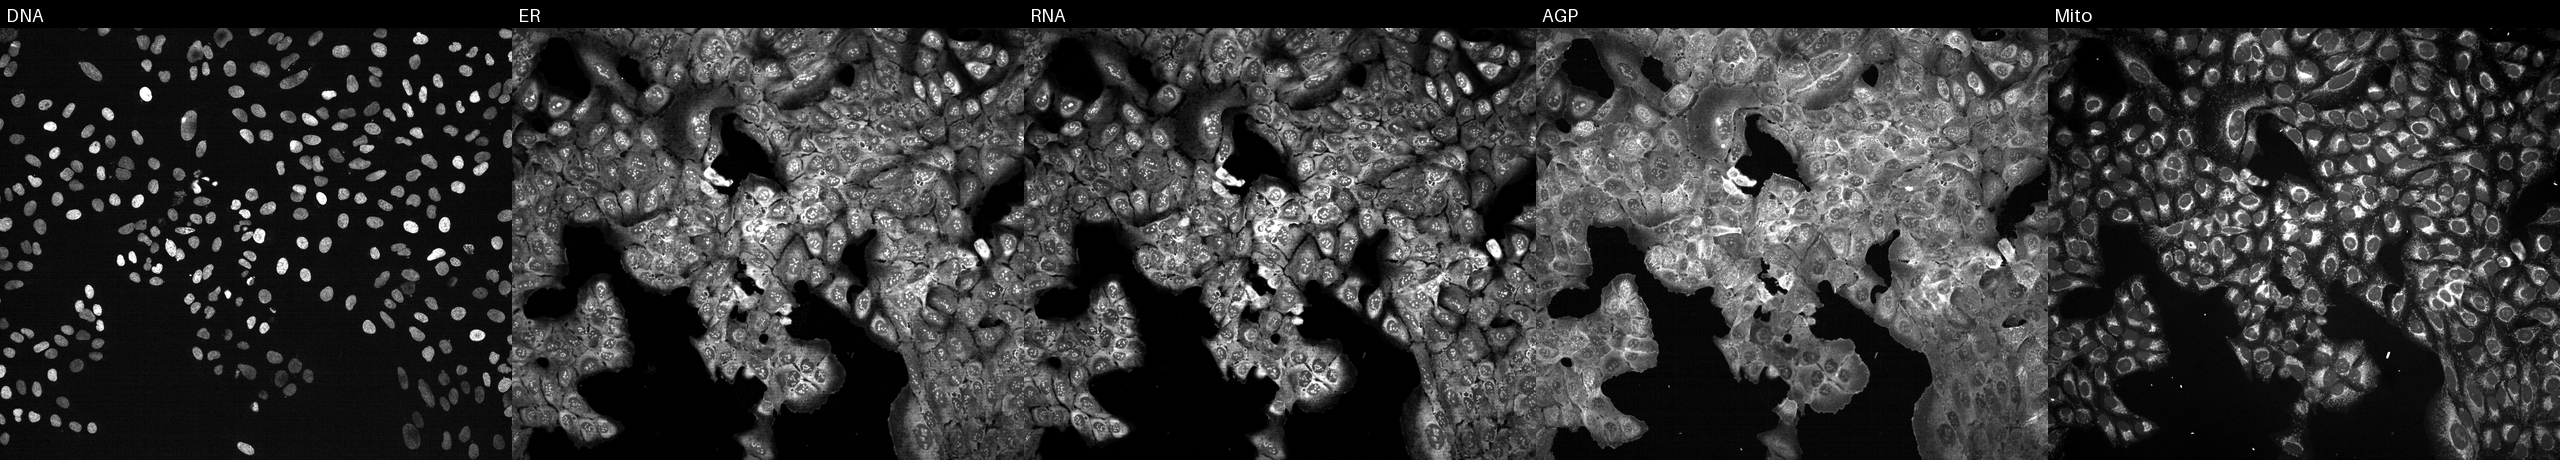
U2OS cells, Cell Painting assay, following CRISPR knockout of CCL14. From left to right: Hoechst 33342, concanavalin A, SYTO 14, phalloidin and WGA, MitoTracker. Each panel is percentile-stretched 16-bit fluorescence. Source 13, plate CP-CC9-R3-01, well A18.